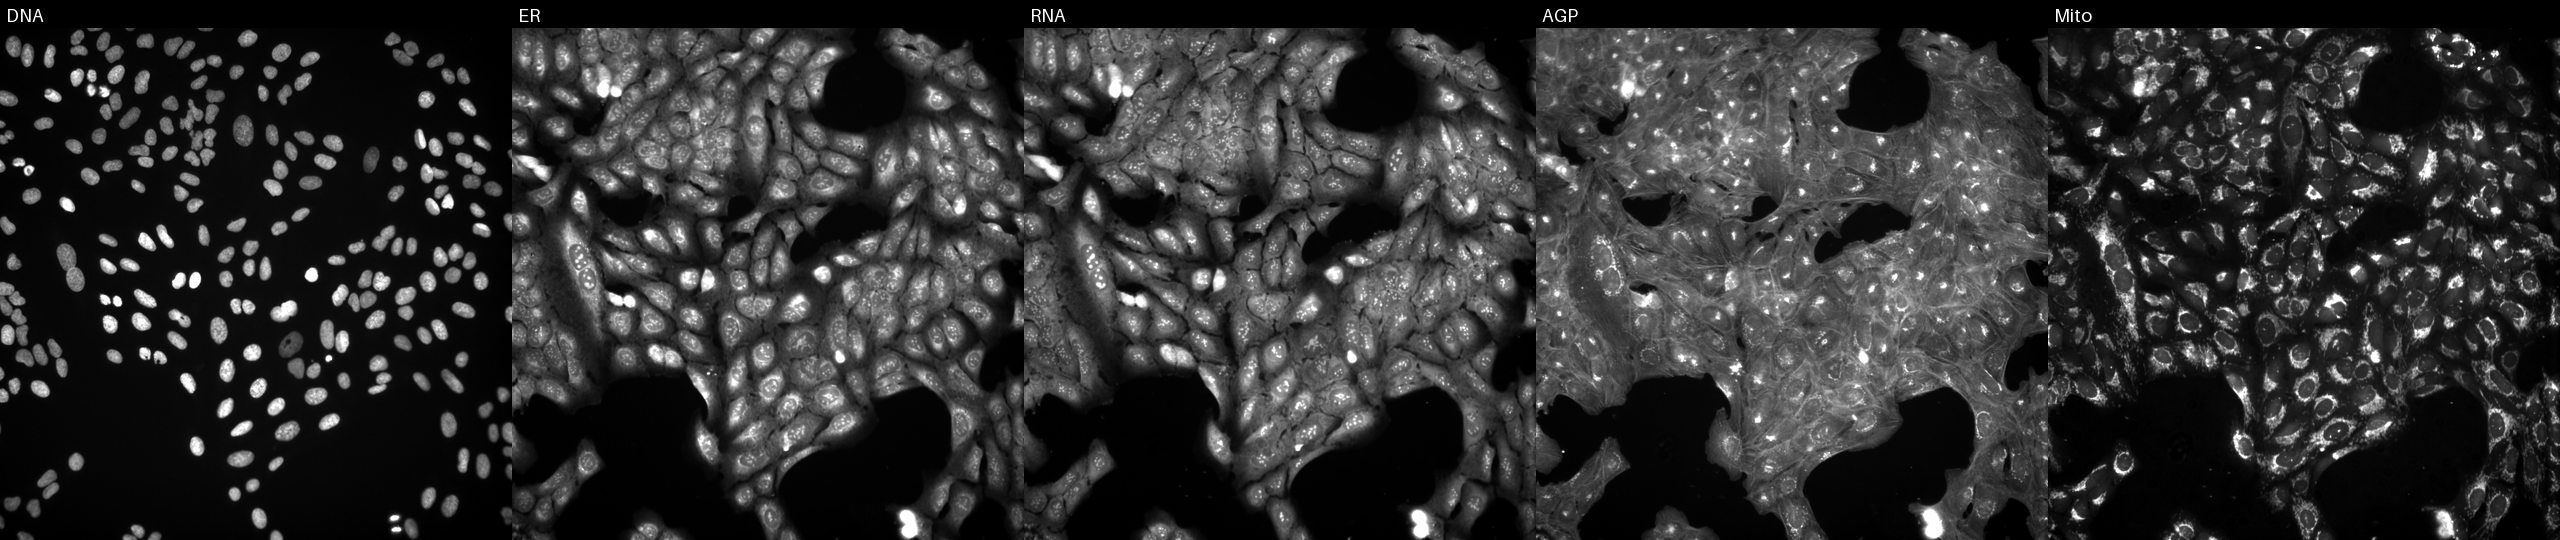
U2OS cells, Cell Painting assay, treated with a small-molecule compound (InChIKey SSCVIULWJKQDQA-UHFFFAOYSA-N). From left to right: Hoechst 33342, concanavalin A, SYTO 14, phalloidin and WGA, MitoTracker. Each panel is percentile-stretched 16-bit fluorescence. Source 3, plate BR5867a3, well E10.